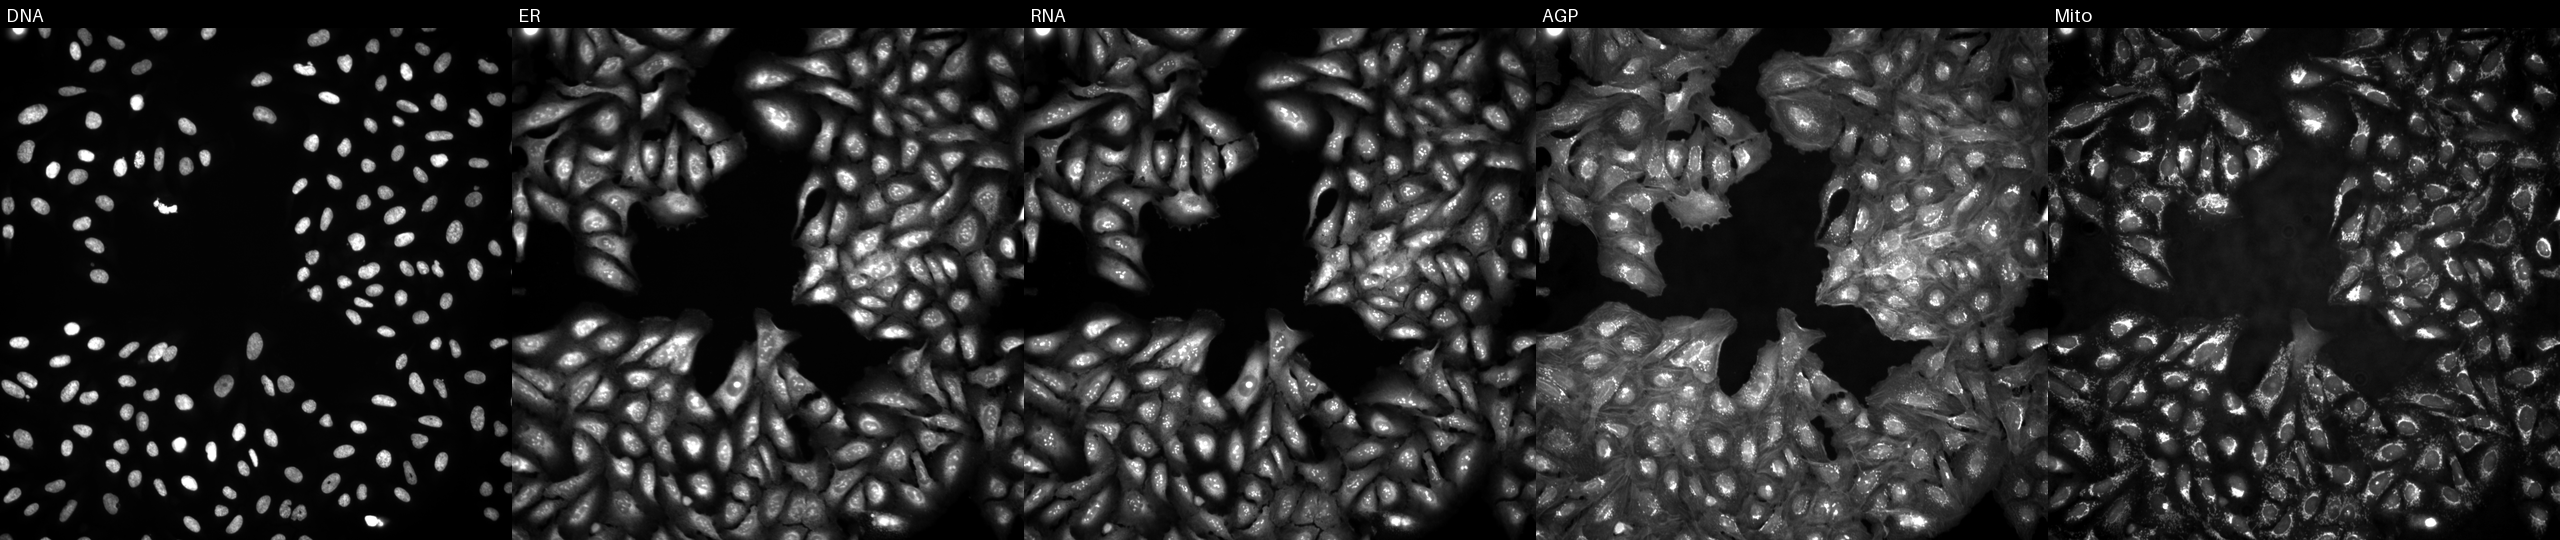
U2OS cells, Cell Painting assay, in an empty control well (no perturbation). Channels (left→right): DNA, ER, RNA, AGP, and Mito. Each panel is percentile-stretched 16-bit fluorescence.